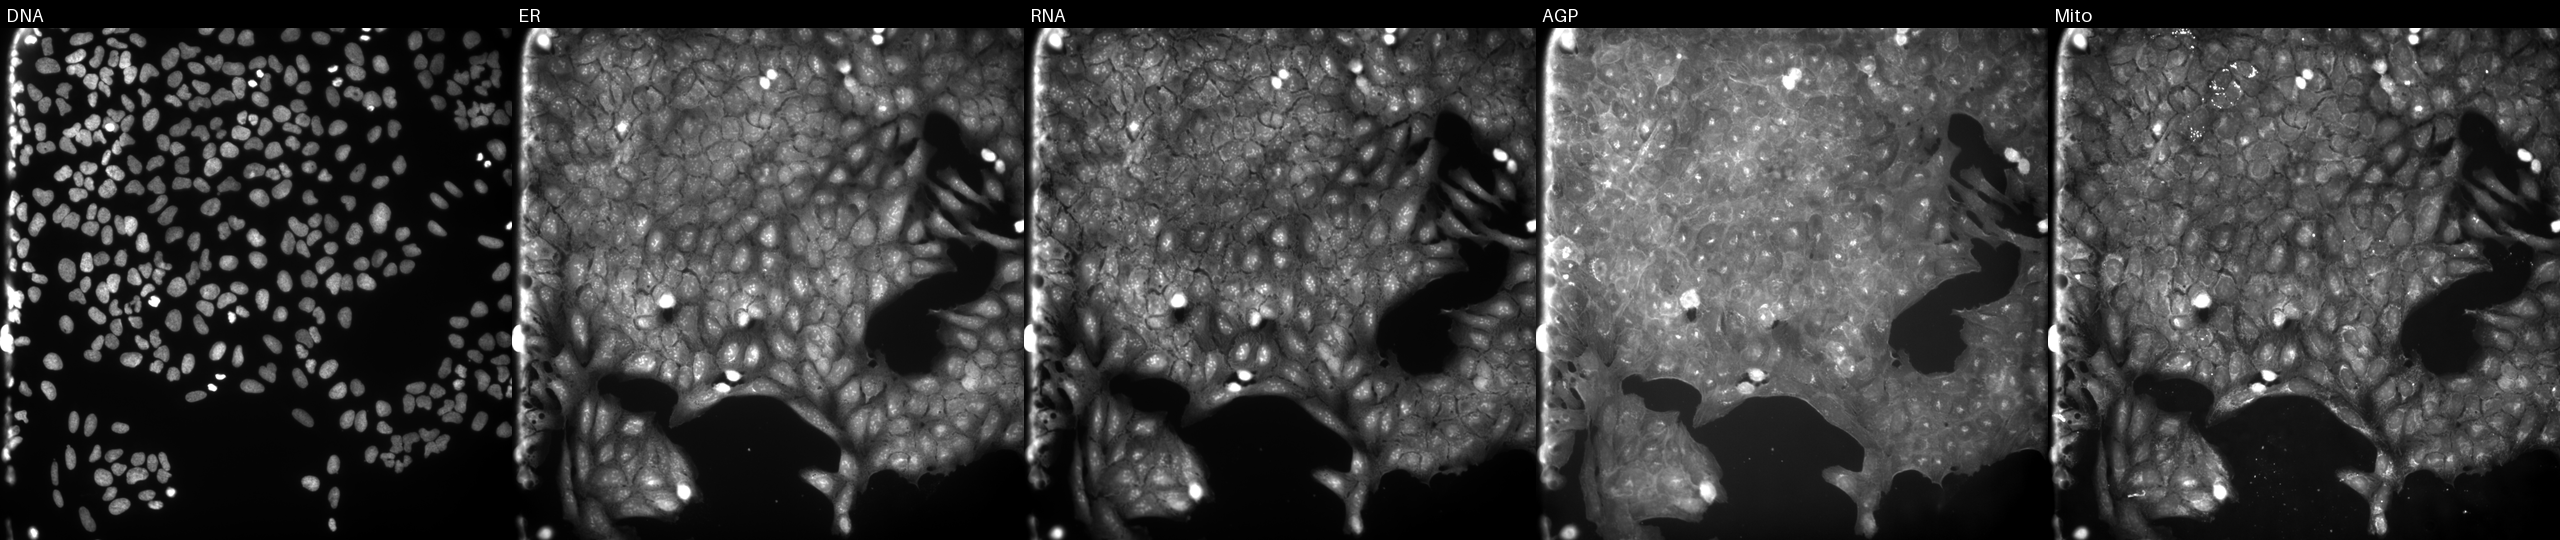
Five-channel Cell Painting image of U2OS cells exposed to a small-molecule compound (InChIKey ZNABCOOMCSDATD-UHFFFAOYSA-N). From left to right: DNA (nuclei); ER (endoplasmic reticulum); RNA (nucleoli and cytoplasmic RNA); AGP (actin cytoskeleton, Golgi, and plasma membrane); Mito (mitochondria).